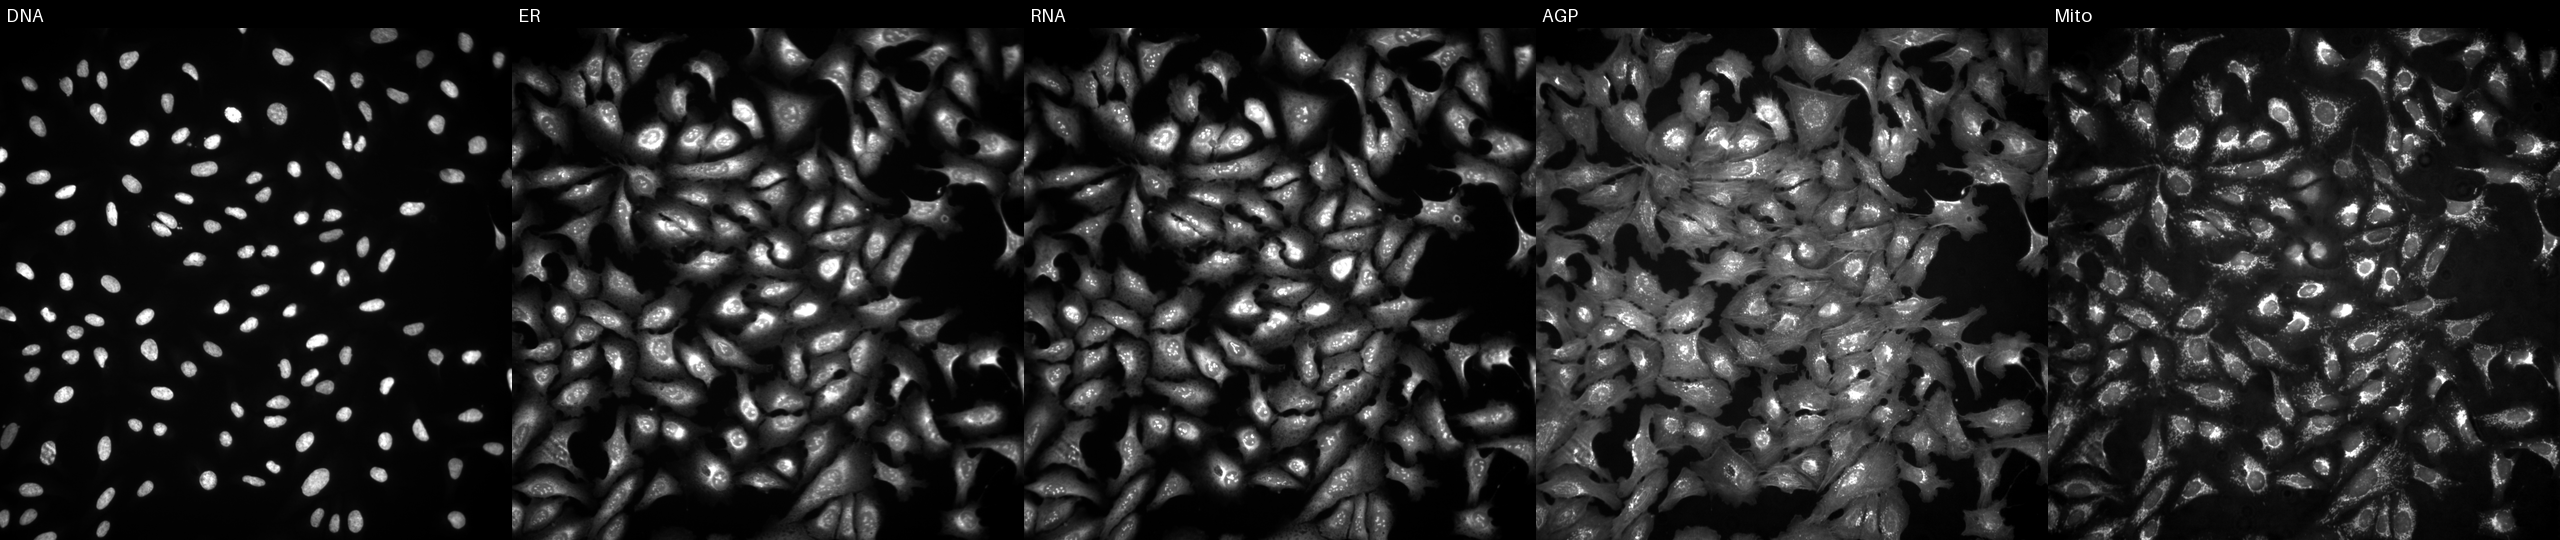
U2OS cells, Cell Painting assay, overexpressing CABYR via ORF transduction (JUMP id JCP2022_907488). Panels show, left to right, DNA, ER, RNA, AGP, and Mito. Each panel is percentile-stretched 16-bit fluorescence. Source 4, plate BR00124787, well C23.